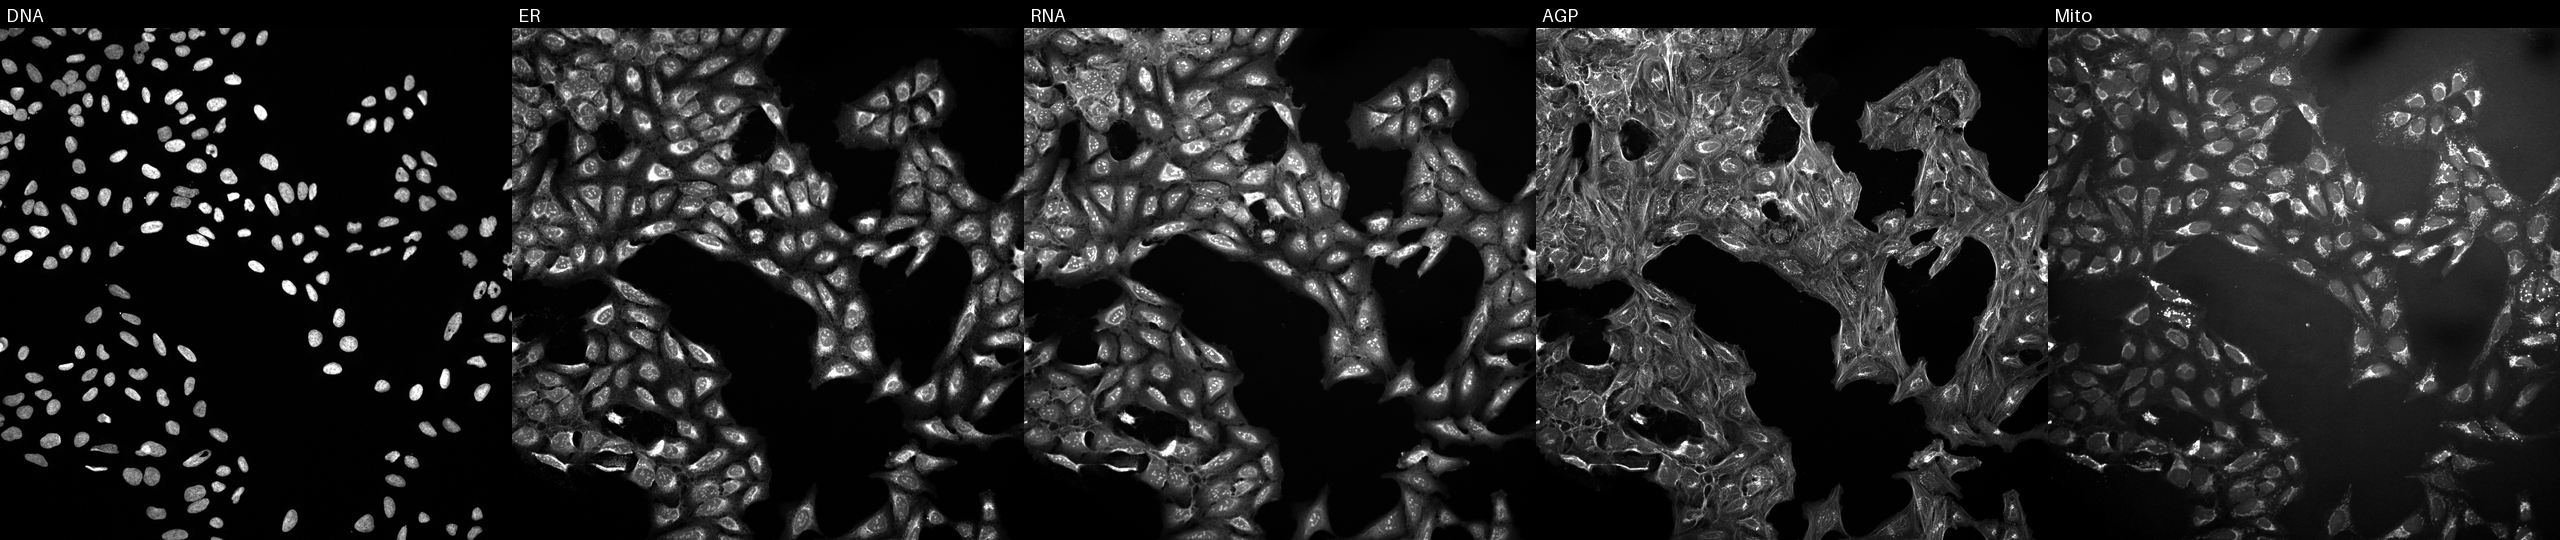
U2OS cells, Cell Painting assay, treated with aloxistatin (positive-control compound) (JUMP id JCP2022_085227). From left to right: DNA, ER, RNA, AGP, and Mito. Each panel is percentile-stretched 16-bit fluorescence.